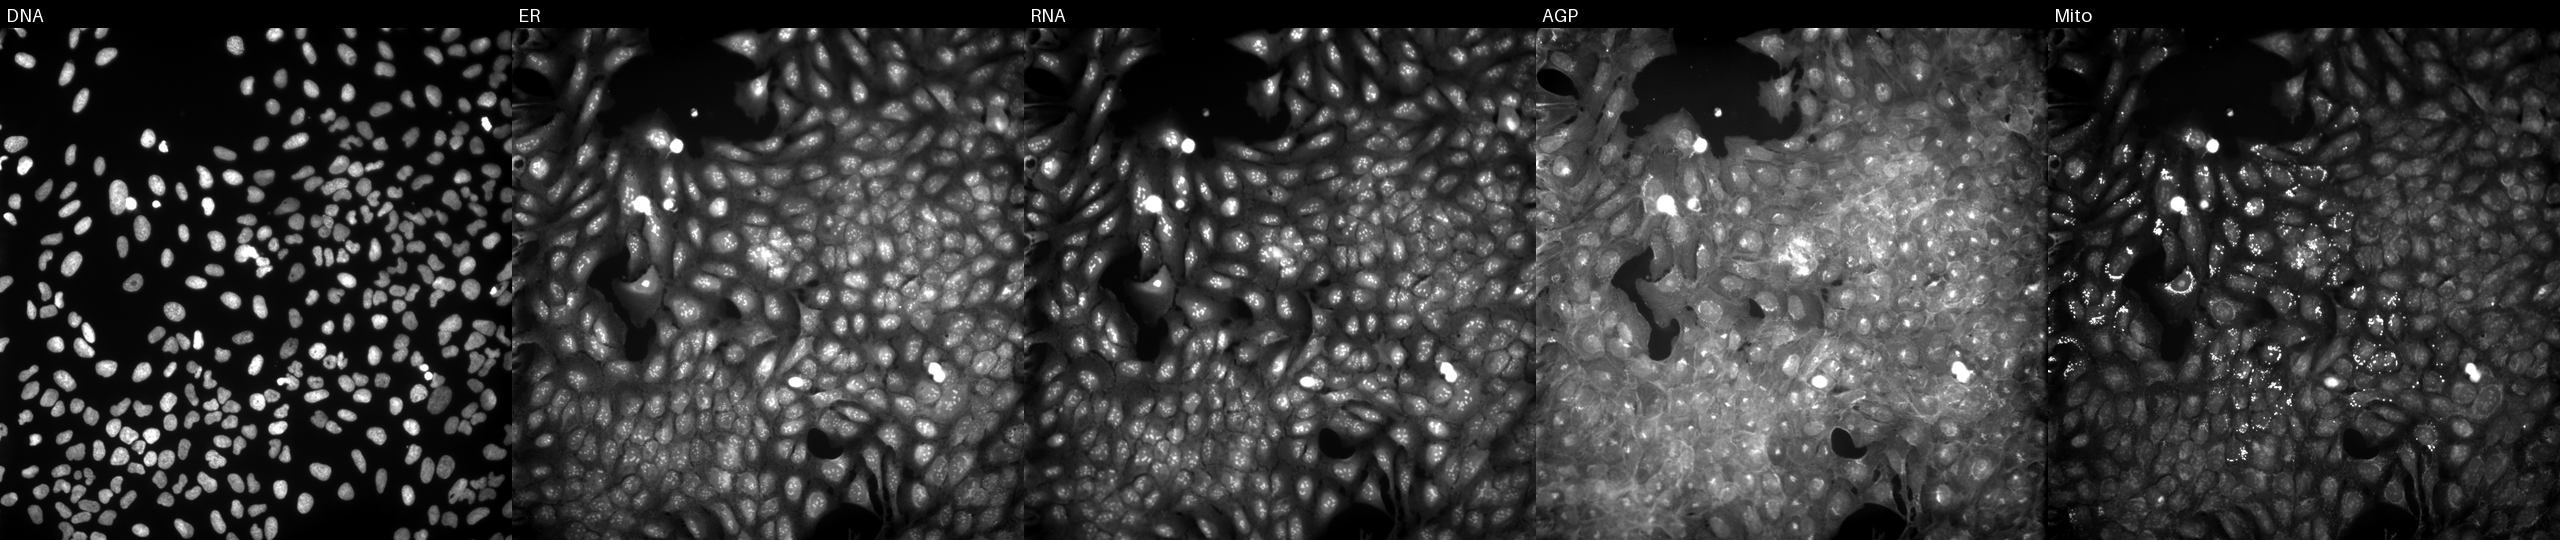
Five-channel Cell Painting image of U2OS cells perturbed with a small-molecule compound [SMILES: C=c1[nH]n(-c2nc(C)c(C(=O)OCC)s2)c(=O)c1=Cc1ccc(OCC(=O)OC)cc1] (JUMP id JCP2022_088427). From left to right: Hoechst 33342, concanavalin A, SYTO 14, phalloidin and WGA, MitoTracker.